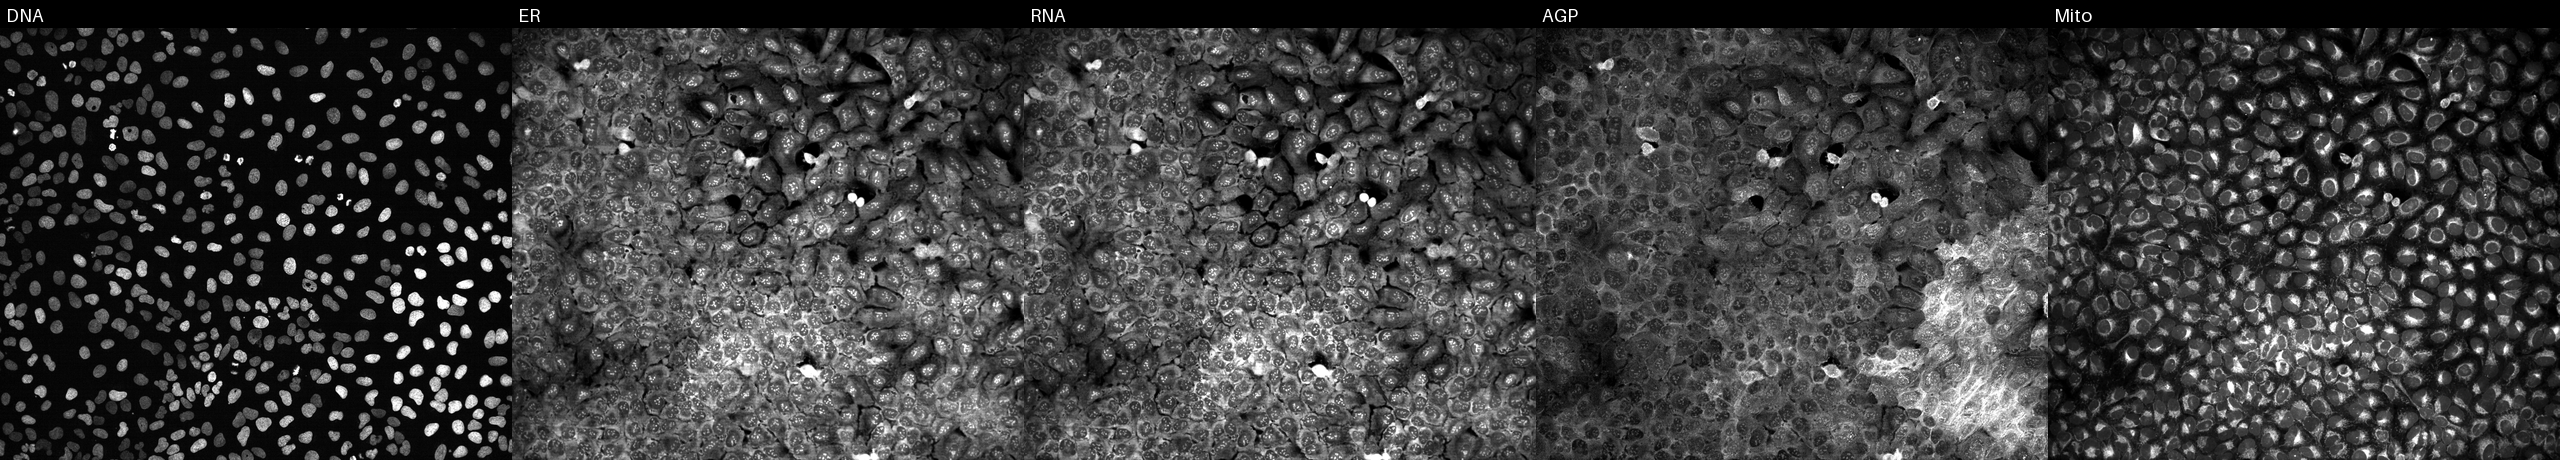
This image strip shows the five Cell Painting channels for a single field of U2OS cells with CHPF2 knocked out by CRISPR. Channels (left→right): DNA (nuclei); ER (endoplasmic reticulum); RNA (nucleoli and cytoplasmic RNA); AGP (actin cytoskeleton, Golgi, and plasma membrane); Mito (mitochondria).